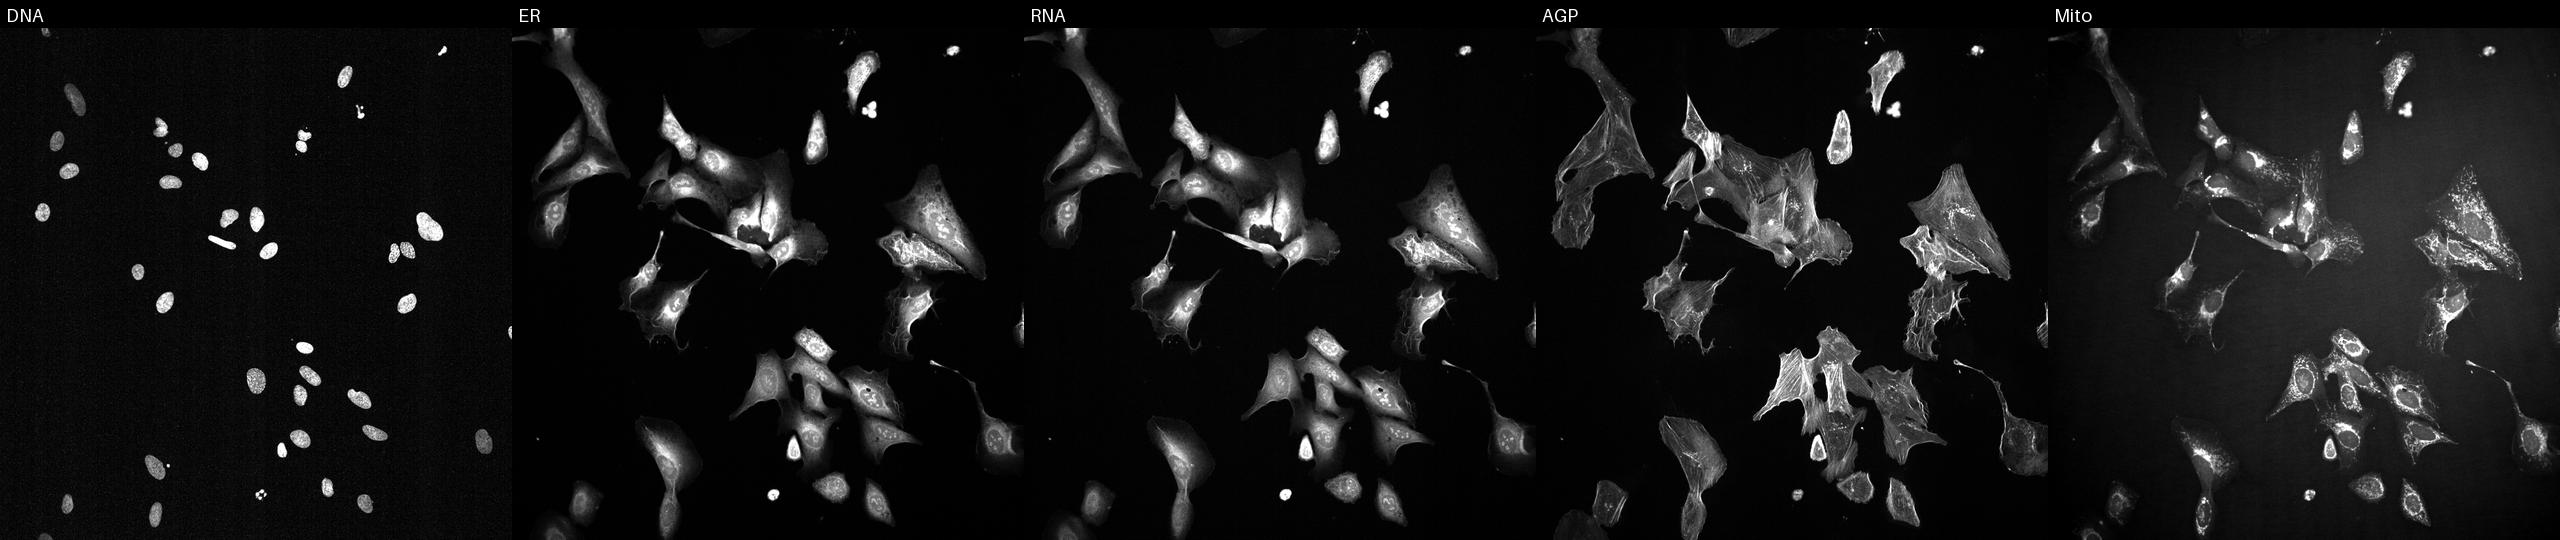
U2OS cells, Cell Painting assay, treated with a small-molecule compound (InChIKey HUXYBQXJVXOMKX-UHFFFAOYSA-N) (JUMP id JCP2022_032771). Panels show, left to right, DNA, ER, RNA, AGP, and Mito. Each panel is percentile-stretched 16-bit fluorescence.